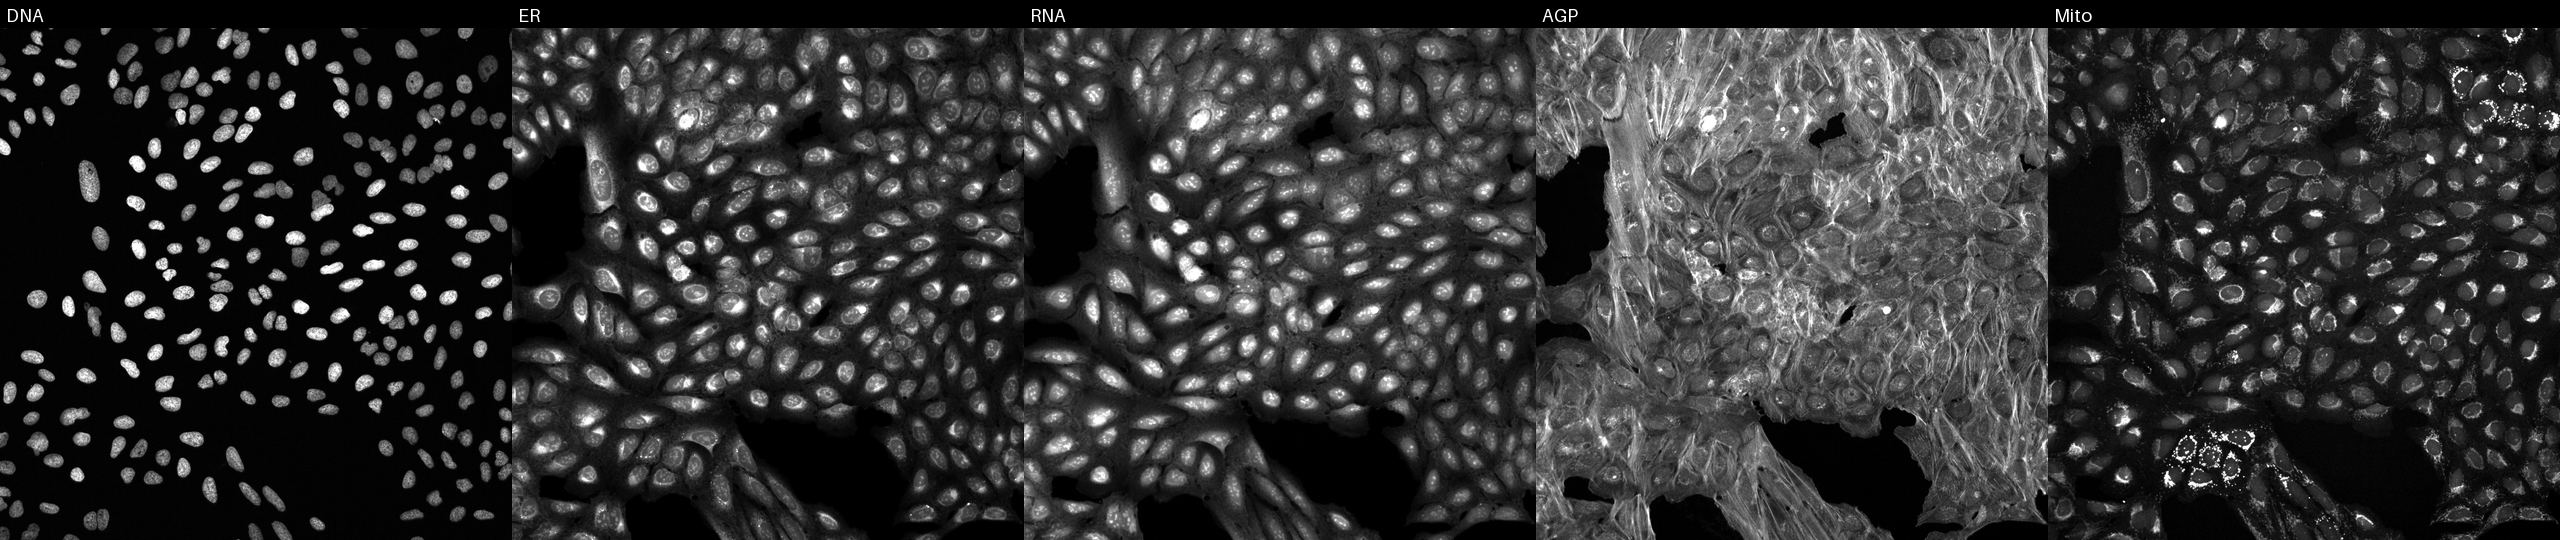
This image strip shows the five Cell Painting channels for a single field of U2OS cells exposed to DMSO alone as a negative control. The five panels, left to right, show DNA (nuclei); ER (endoplasmic reticulum); RNA (nucleoli and cytoplasmic RNA); AGP (actin cytoskeleton, Golgi, and plasma membrane); Mito (mitochondria). Source 6, plate 110000293081, well I02.